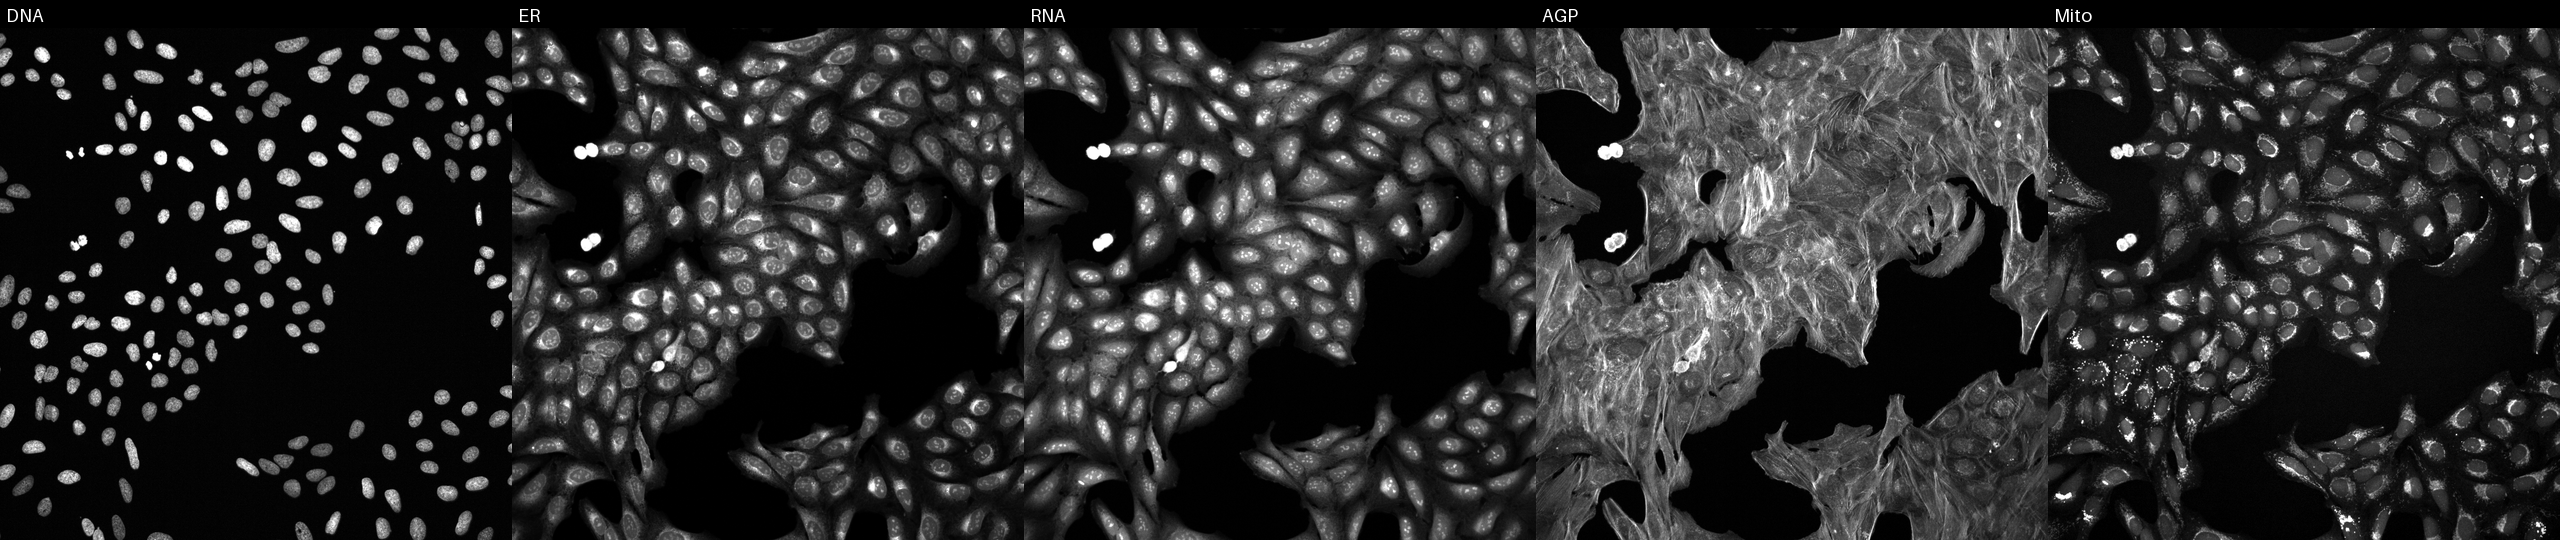
High-content fluorescence microscopy (Cell Painting). Cell line: U2OS. Perturbation: exposed to a small-molecule compound (InChIKey NMUSYJAQQFHJEW-UHFFFAOYSA-N) (JUMP id JCP2022_060040). The five panels, left to right, show DNA, ER, RNA, AGP, and Mito. Source 6, plate 110000293093, well H21.